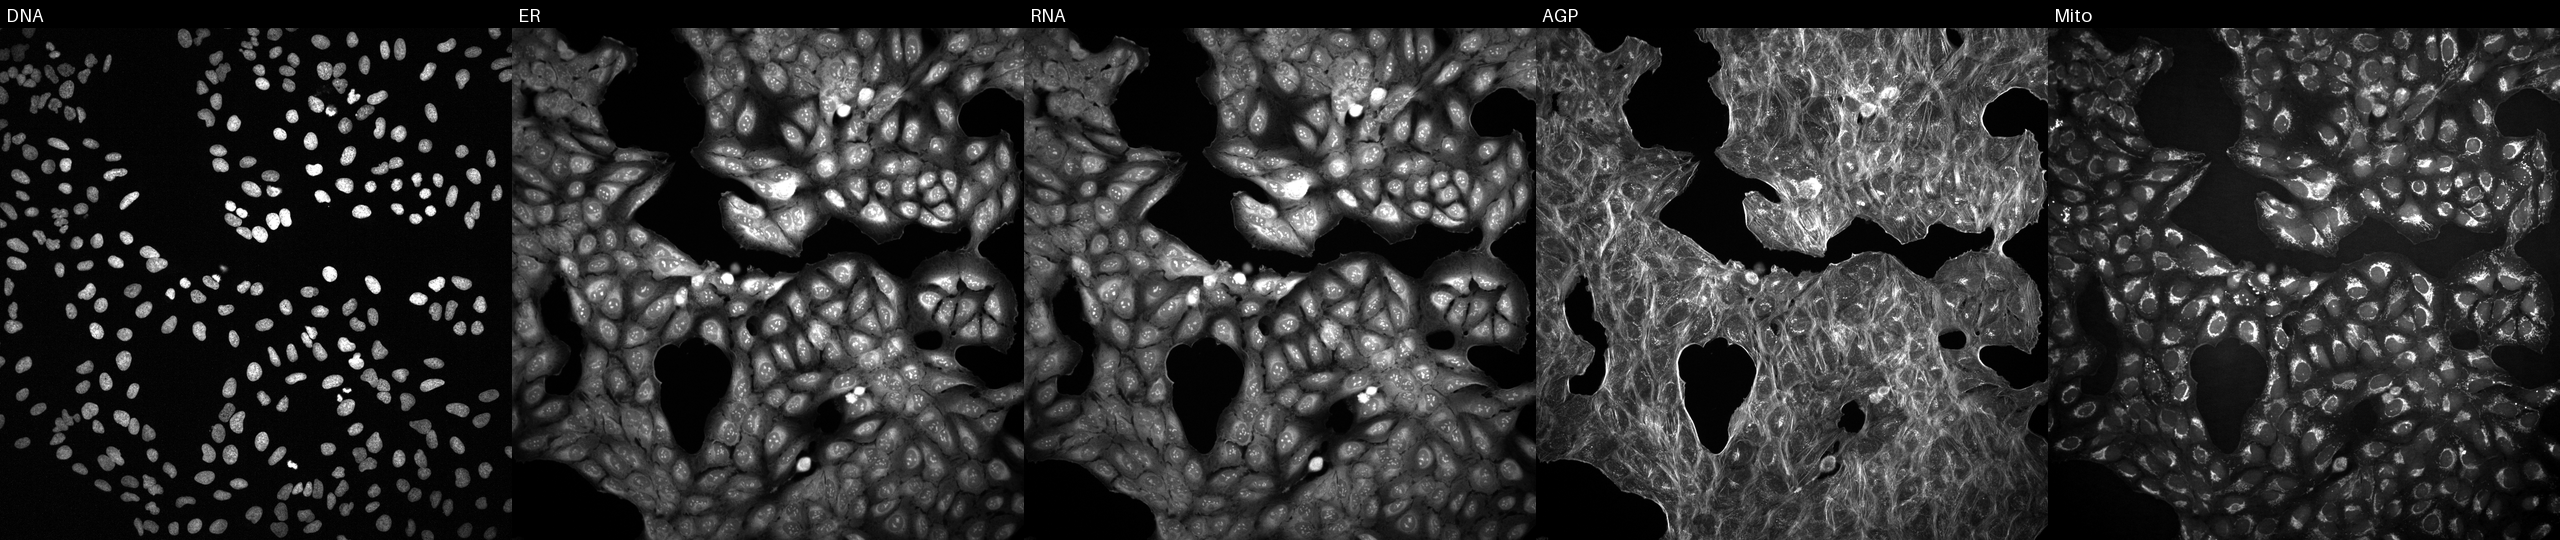
JUMP Cell Painting — COMPOUND plate. U2OS cells with an unidentified perturbation (not annotated in JUMP metadata). Channels (left→right): Hoechst 33342, concanavalin A, SYTO 14, phalloidin and WGA, MitoTracker. Source 2, plate 1053601763, well D08.